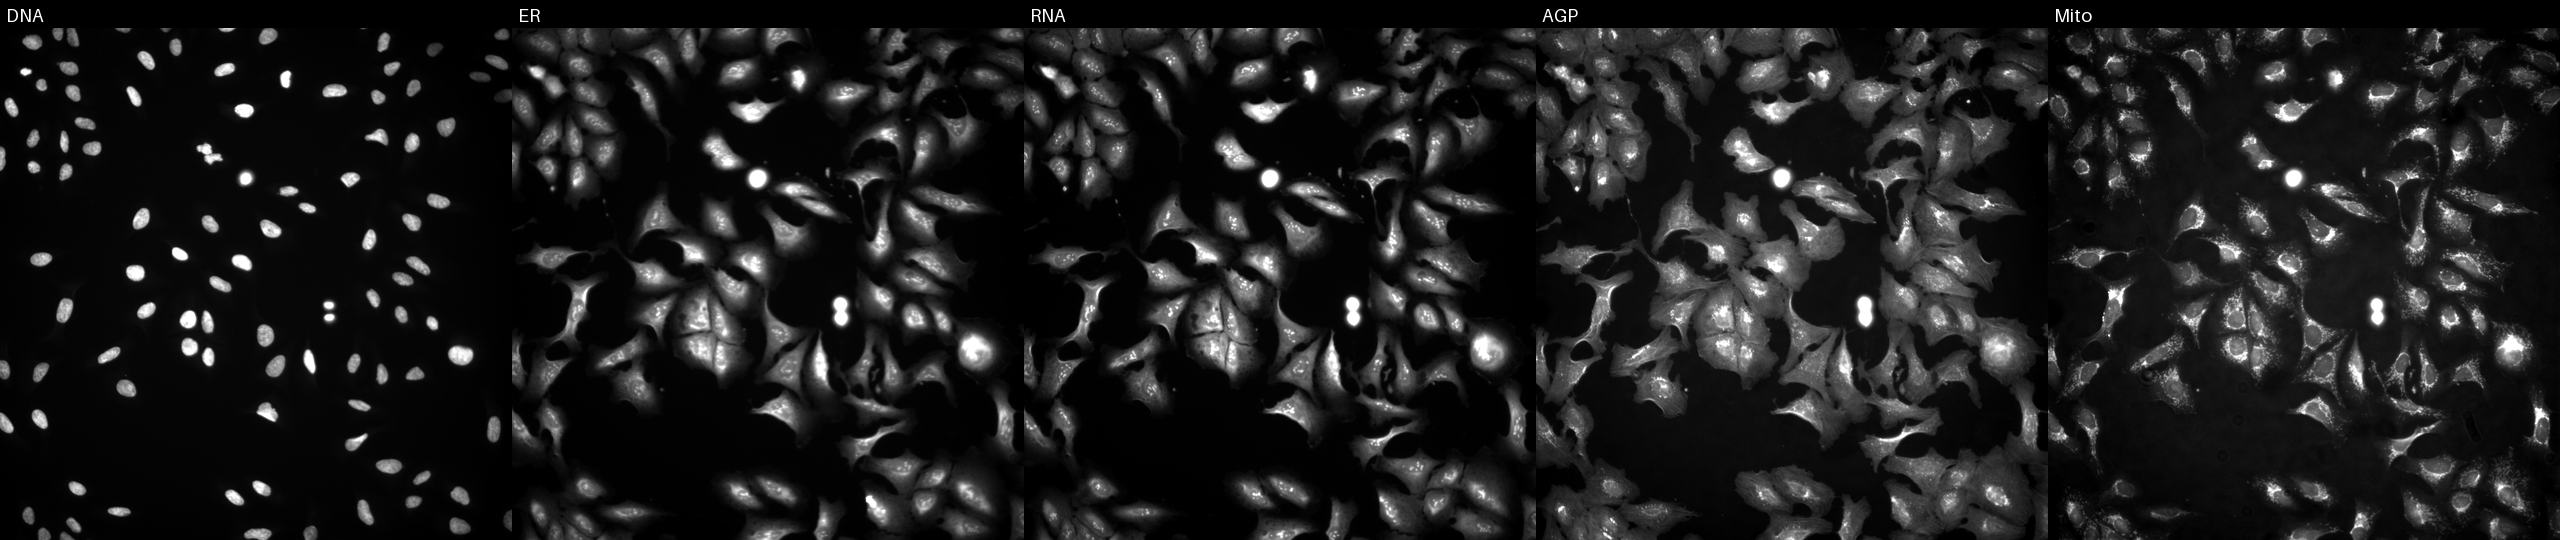
This image strip shows the five Cell Painting channels for a single field of U2OS cells overexpressing TYRO3 via ORF transduction (JUMP id JCP2022_914611). Channels (left→right): DNA (nuclei); ER (endoplasmic reticulum); RNA (nucleoli and cytoplasmic RNA); AGP (actin cytoskeleton, Golgi, and plasma membrane); Mito (mitochondria). Source 4, plate BR00124787, well L09.